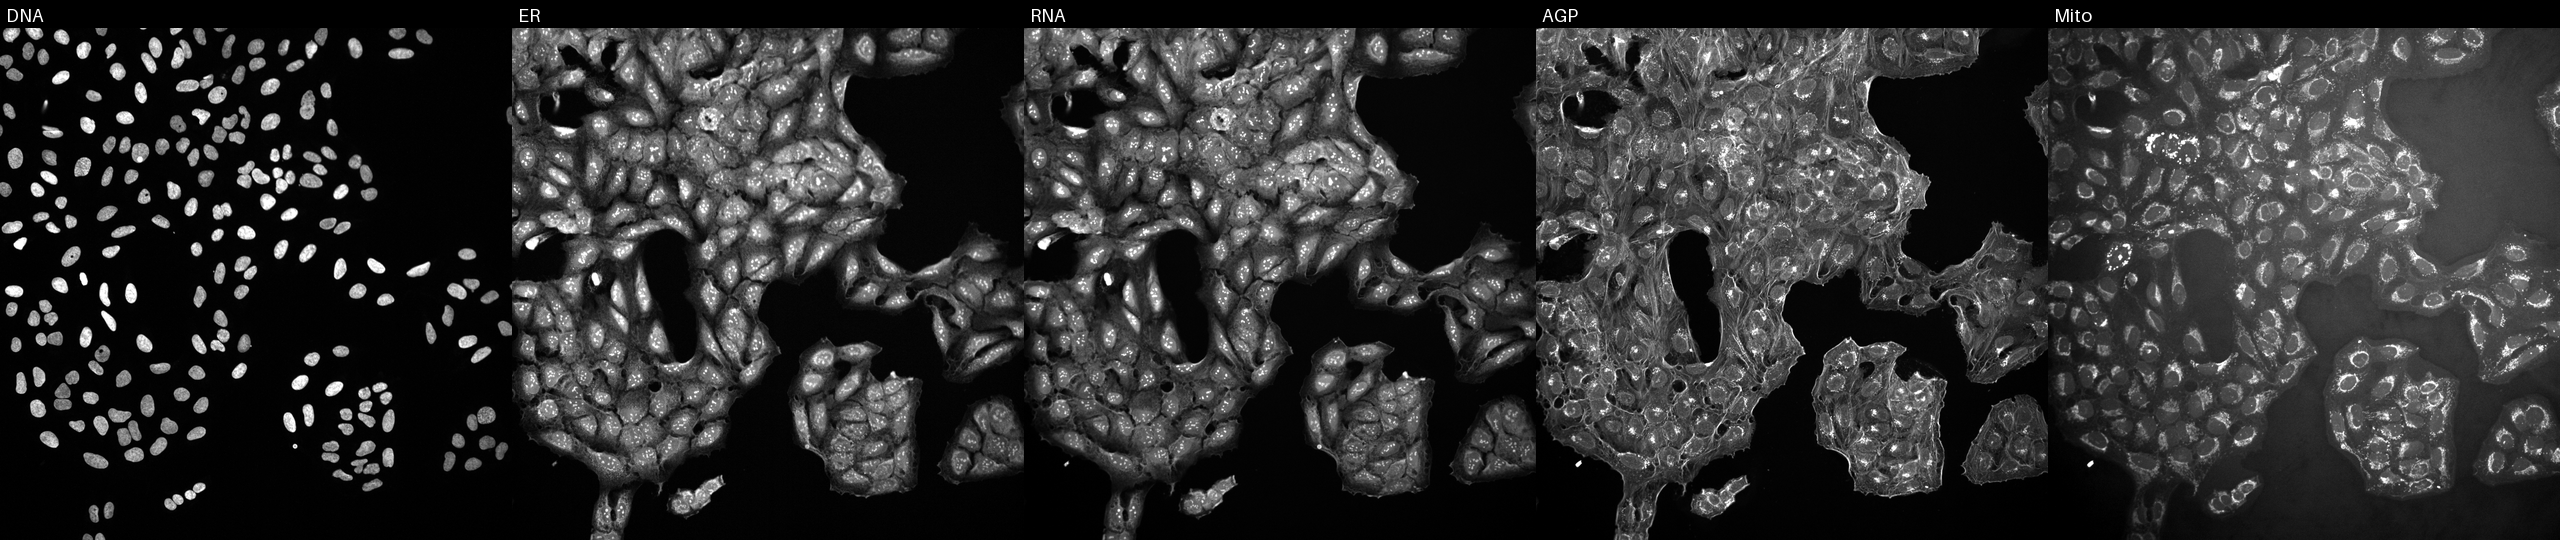
This image strip shows the five Cell Painting channels for a single field of U2OS cells untreated (empty-well control). From left to right: Hoechst 33342, concanavalin A, SYTO 14, phalloidin and WGA, MitoTracker. Source 10, plate Dest210531-152149, well B10.